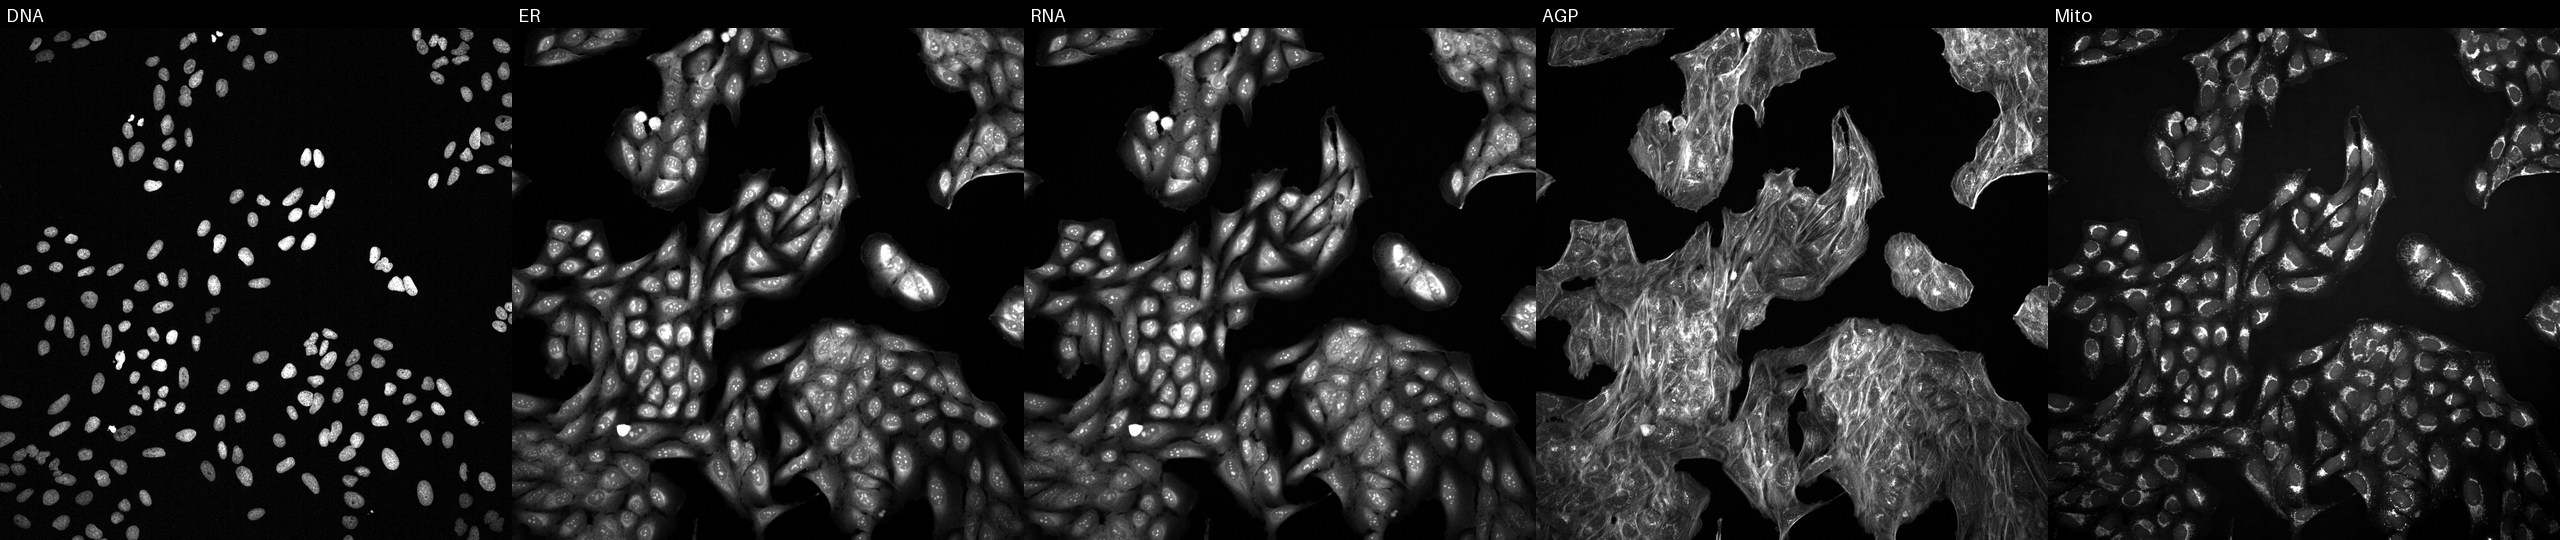
U2OS cells, Cell Painting assay, treated with a small-molecule compound (InChIKey NBHPRWLFLUBAIE-UHFFFAOYSA-N) (JUMP id JCP2022_057881). Panels show, left to right, DNA (nuclei); ER (endoplasmic reticulum); RNA (nucleoli and cytoplasmic RNA); AGP (actin cytoskeleton, Golgi, and plasma membrane); Mito (mitochondria). Each panel is percentile-stretched 16-bit fluorescence. Source 2, plate 1053600674, well I11.